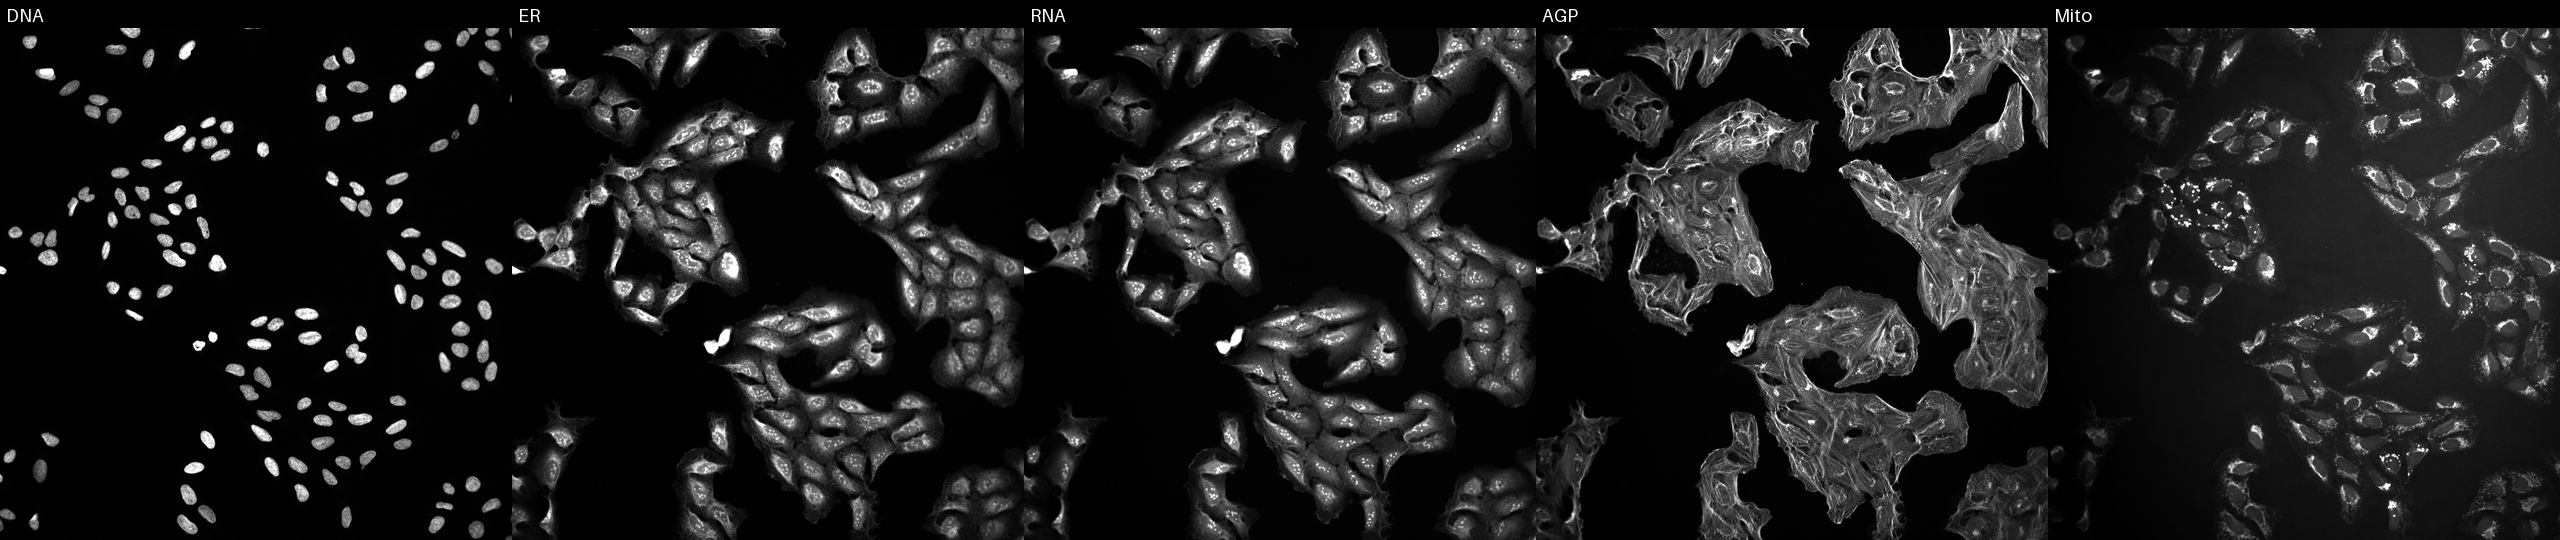
JUMP Cell Painting — TARGET2 plate. U2OS cells treated with a small-molecule compound (InChIKey NMUSYJAQQFHJEW-UHFFFAOYSA-N). From left to right: DNA (nuclei); ER (endoplasmic reticulum); RNA (nucleoli and cytoplasmic RNA); AGP (actin cytoskeleton, Golgi, and plasma membrane); Mito (mitochondria).